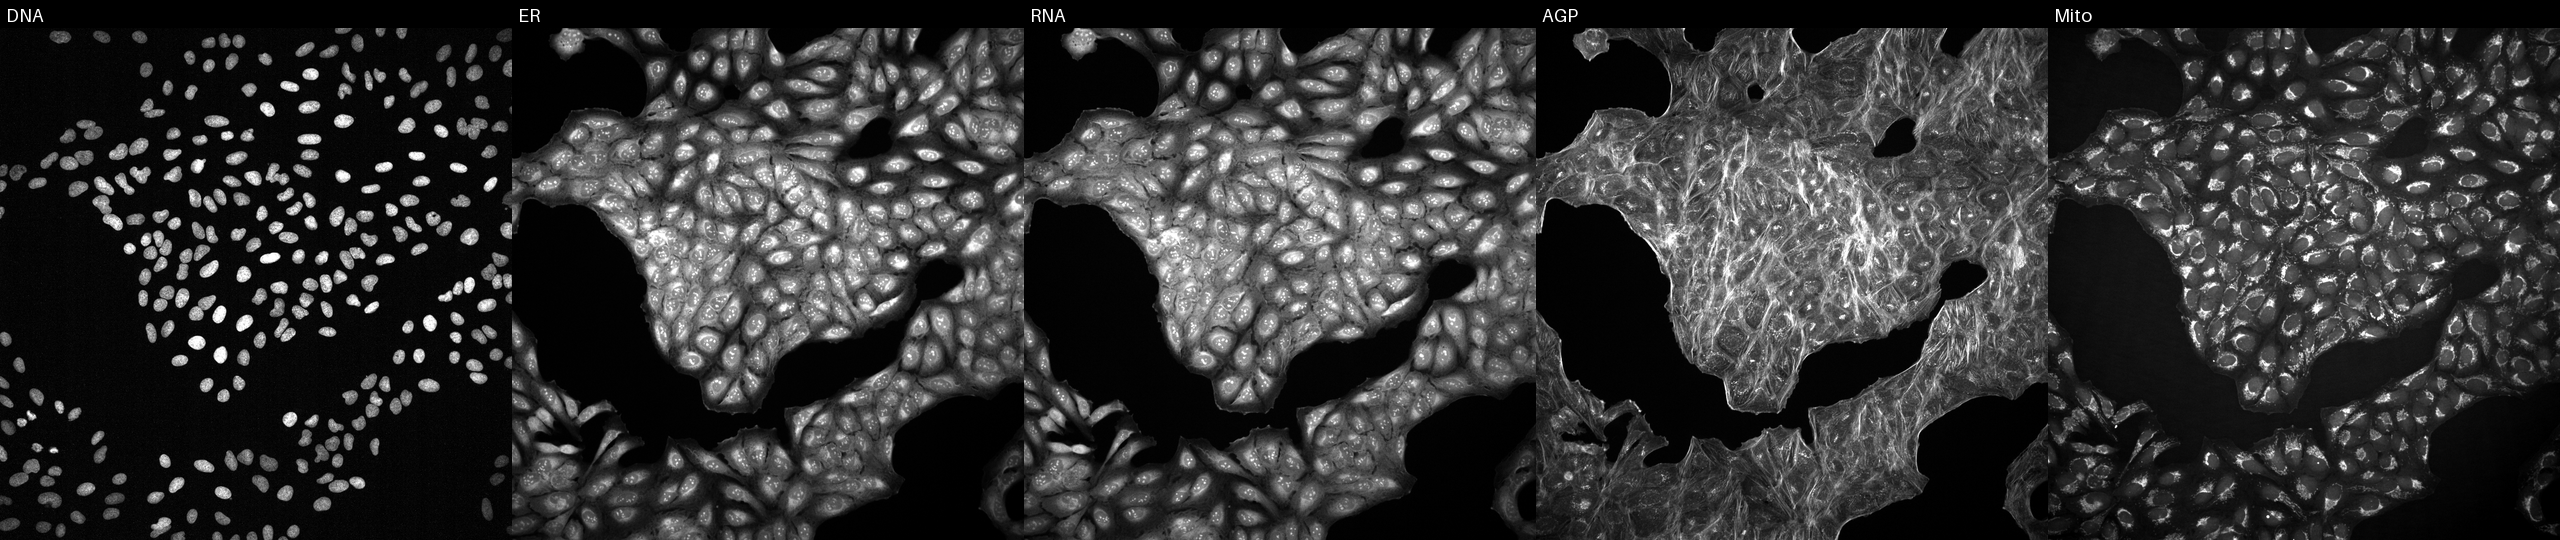
High-content fluorescence microscopy (Cell Painting). Cell line: U2OS. Perturbation: perturbed with a small-molecule compound (InChIKey MENNDDDTIIZDDN-UHFFFAOYSA-N). Channels (left→right): DNA, ER, RNA, AGP, and Mito.